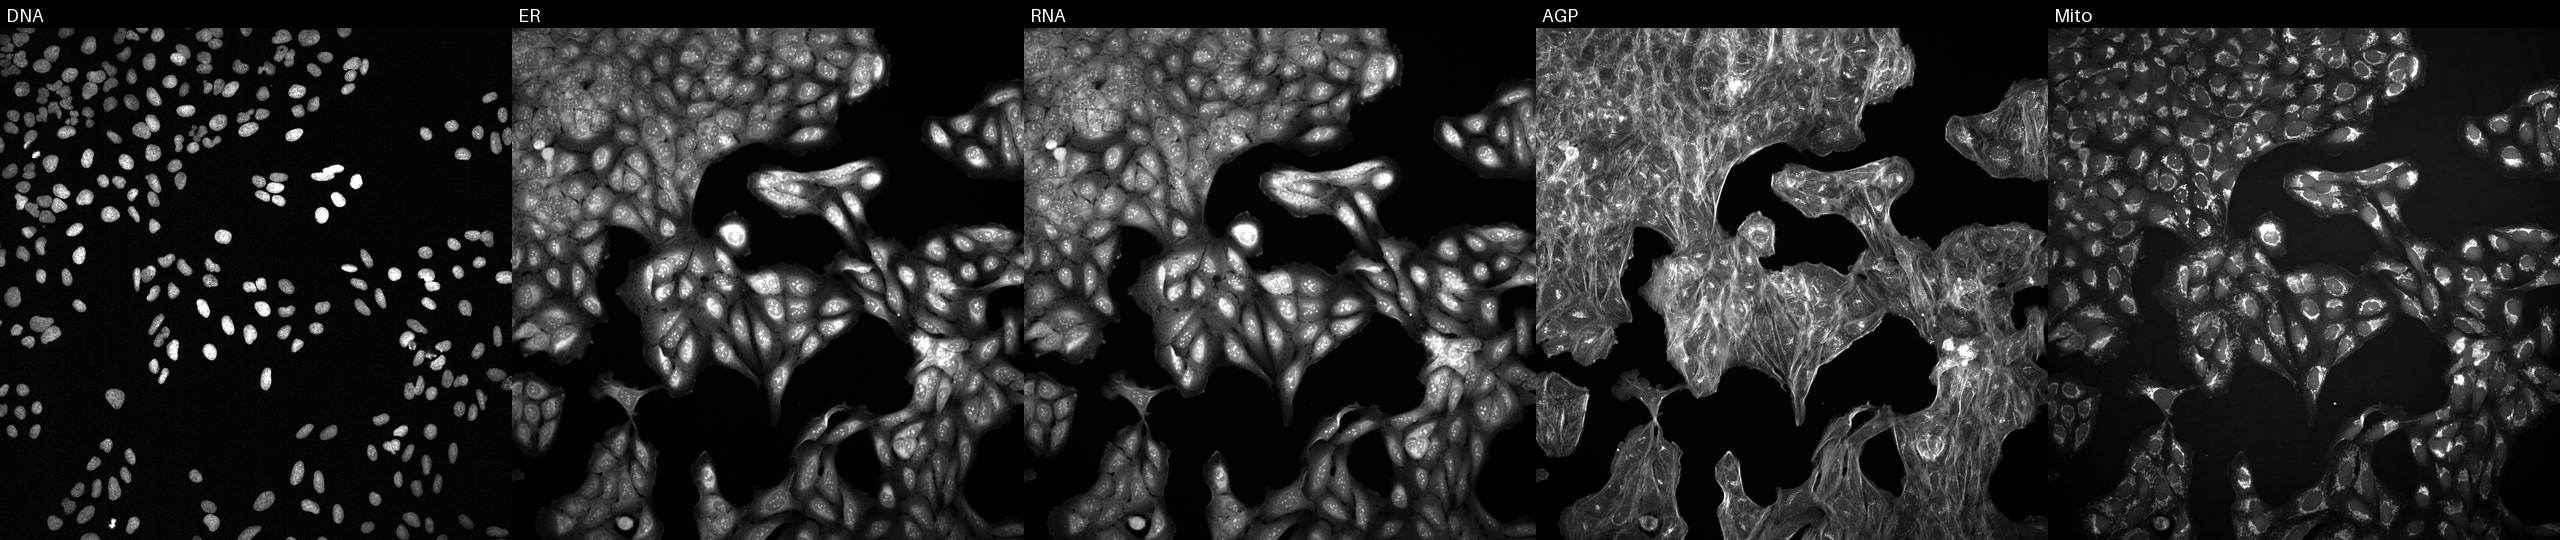
The five panels, left to right, show DNA (nuclei); ER (endoplasmic reticulum); RNA (nucleoli and cytoplasmic RNA); AGP (actin cytoskeleton, Golgi, and plasma membrane); Mito (mitochondria). U2OS osteosarcoma cells exposed to a small-molecule compound (InChIKey QFWCYNPOPKQOKV-UHFFFAOYSA-N). Cell Painting assay, JUMP-CP dataset.